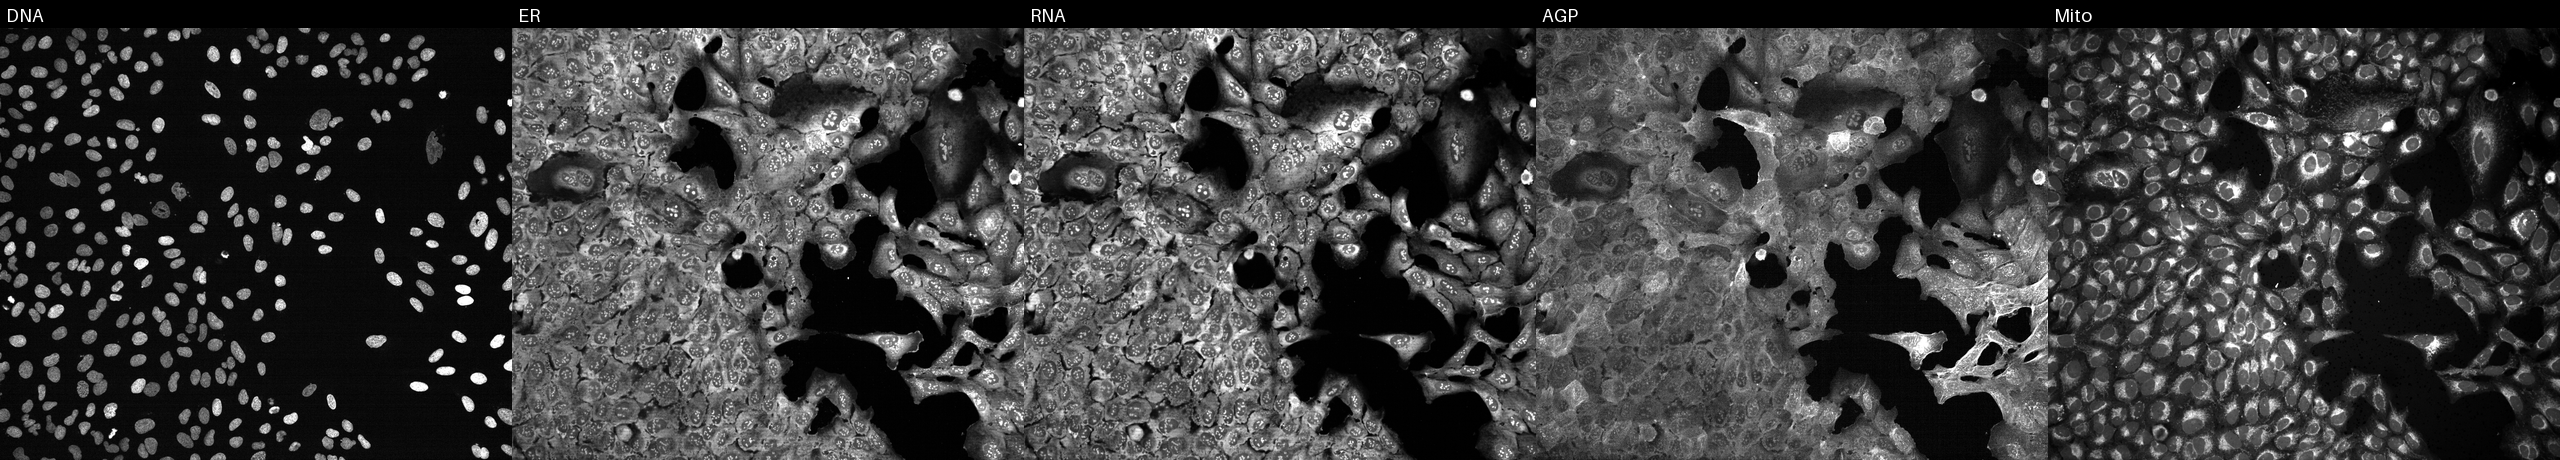
U2OS cells, Cell Painting assay, with GABARAPL2 knocked out by CRISPR. From left to right: DNA (nuclei); ER (endoplasmic reticulum); RNA (nucleoli and cytoplasmic RNA); AGP (actin cytoskeleton, Golgi, and plasma membrane); Mito (mitochondria). Each panel is percentile-stretched 16-bit fluorescence.